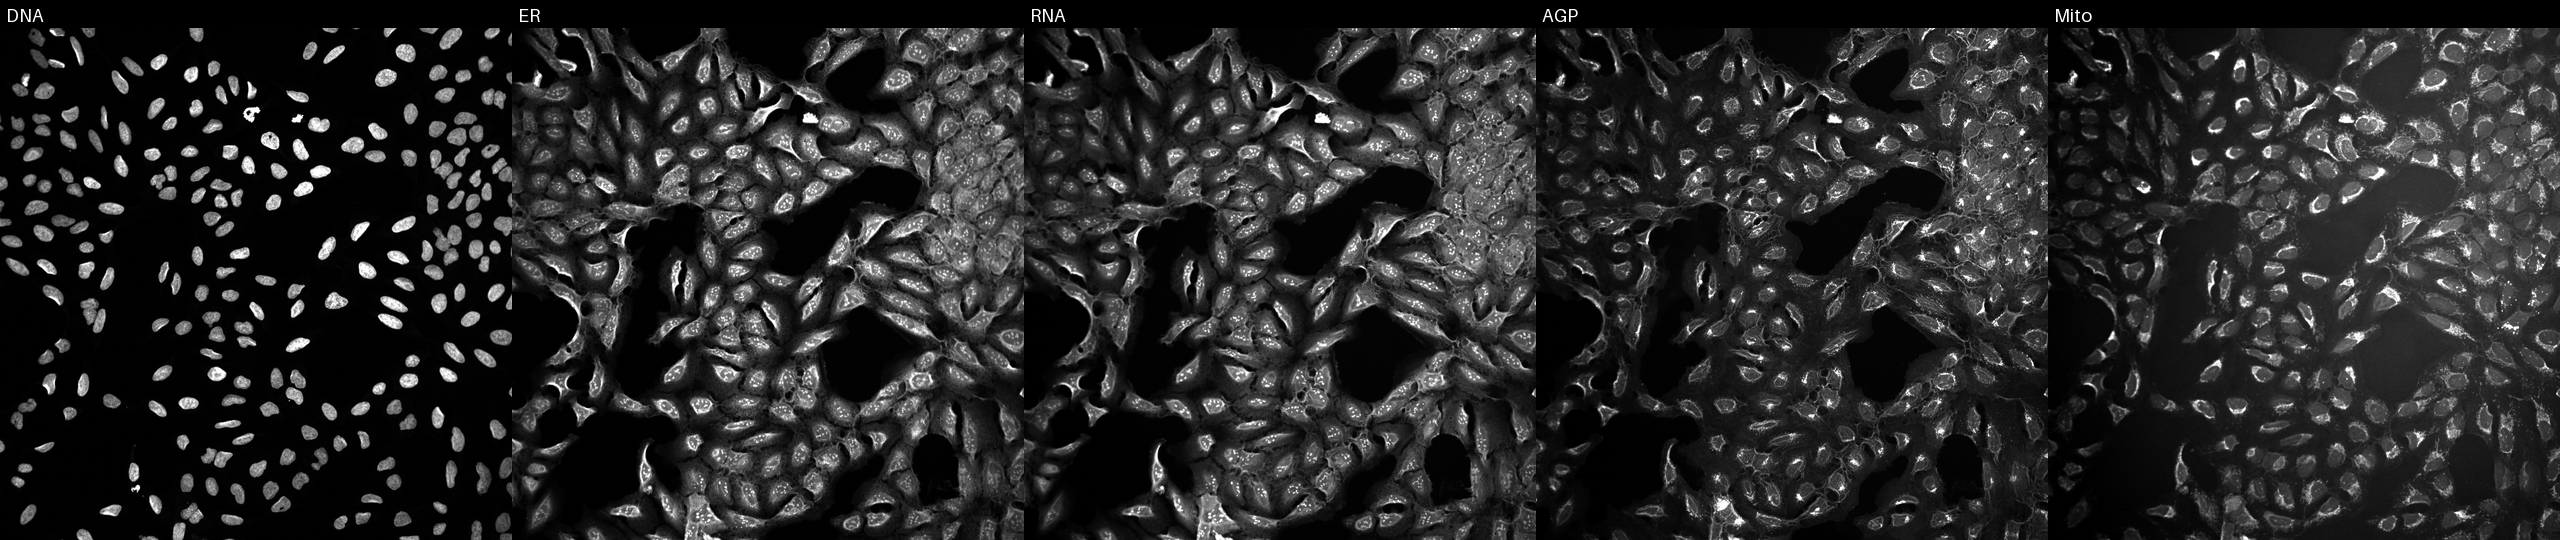
Five-channel Cell Painting image of U2OS cells exposed to DMSO alone as a negative control (JUMP id JCP2022_033924). The five panels, left to right, show Hoechst 33342, concanavalin A, SYTO 14, phalloidin and WGA, MitoTracker.